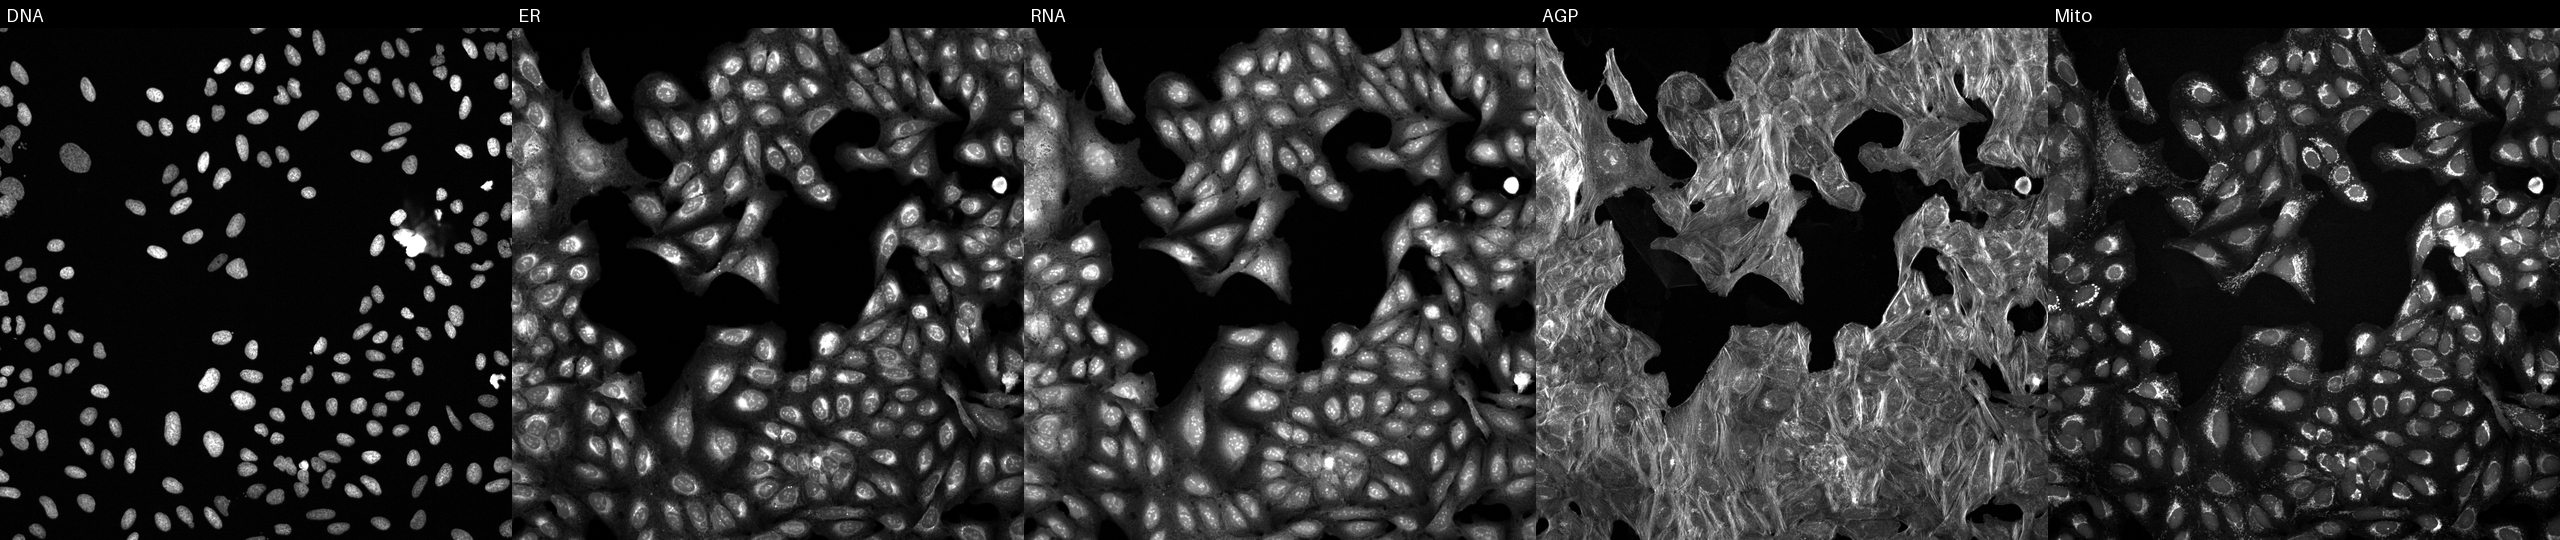
Five-channel Cell Painting image of U2OS cells exposed to DMSO alone as a negative control. The five panels, left to right, show Hoechst 33342, concanavalin A, SYTO 14, phalloidin and WGA, MitoTracker. Source 6, plate 110000293093, well F13.